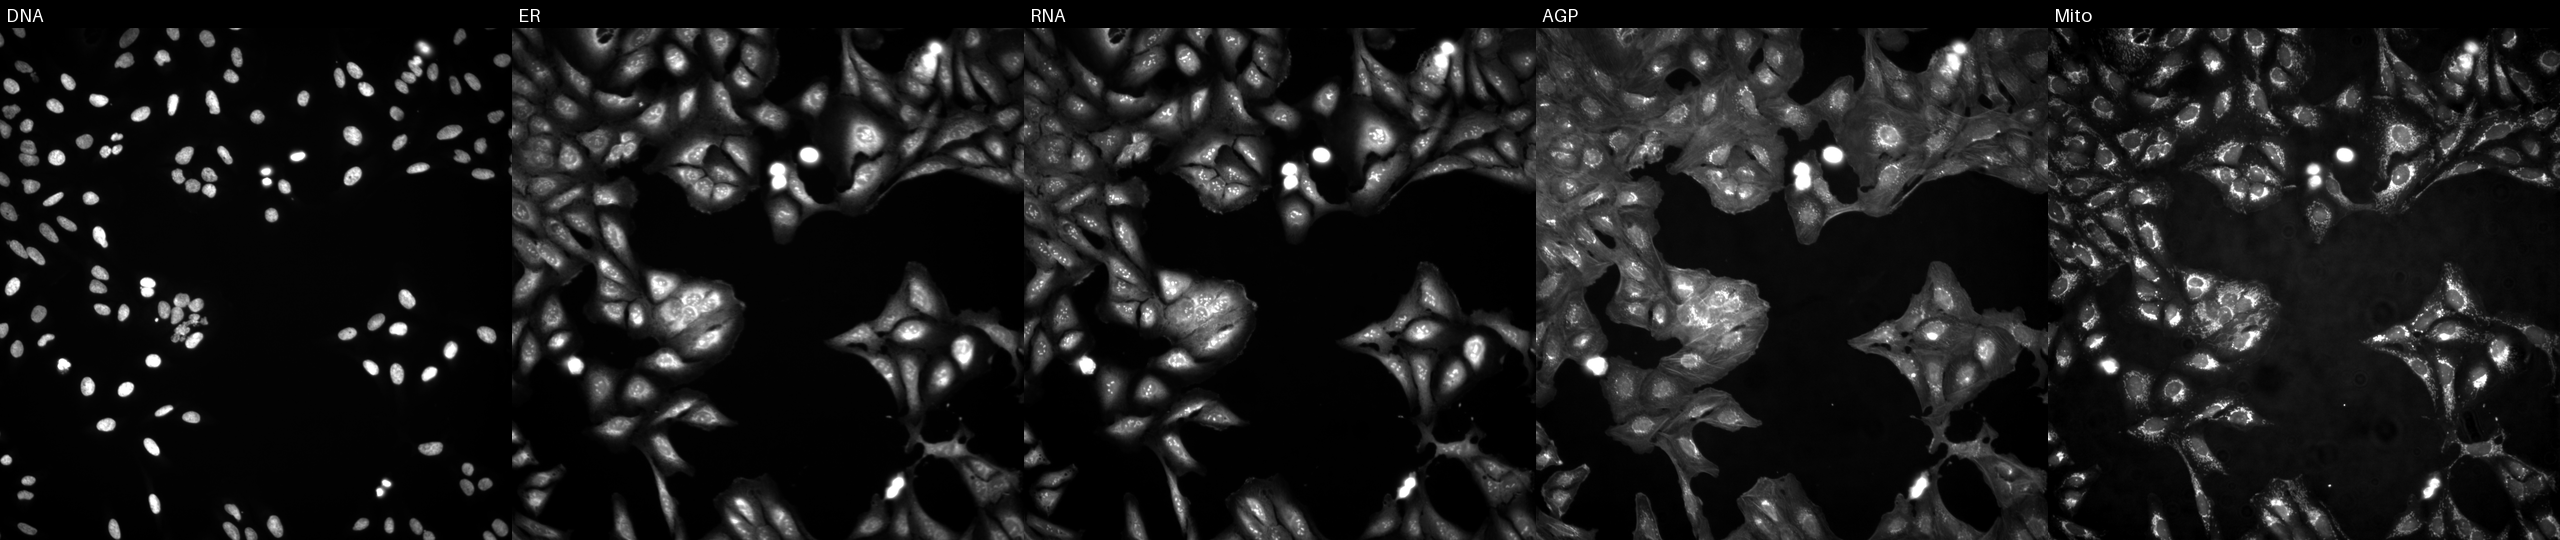
U2OS cells, Cell Painting assay, in an empty control well (no perturbation). From left to right: DNA, ER, RNA, AGP, and Mito. Each panel is percentile-stretched 16-bit fluorescence. Source 4, plate BR00124793, well P09.